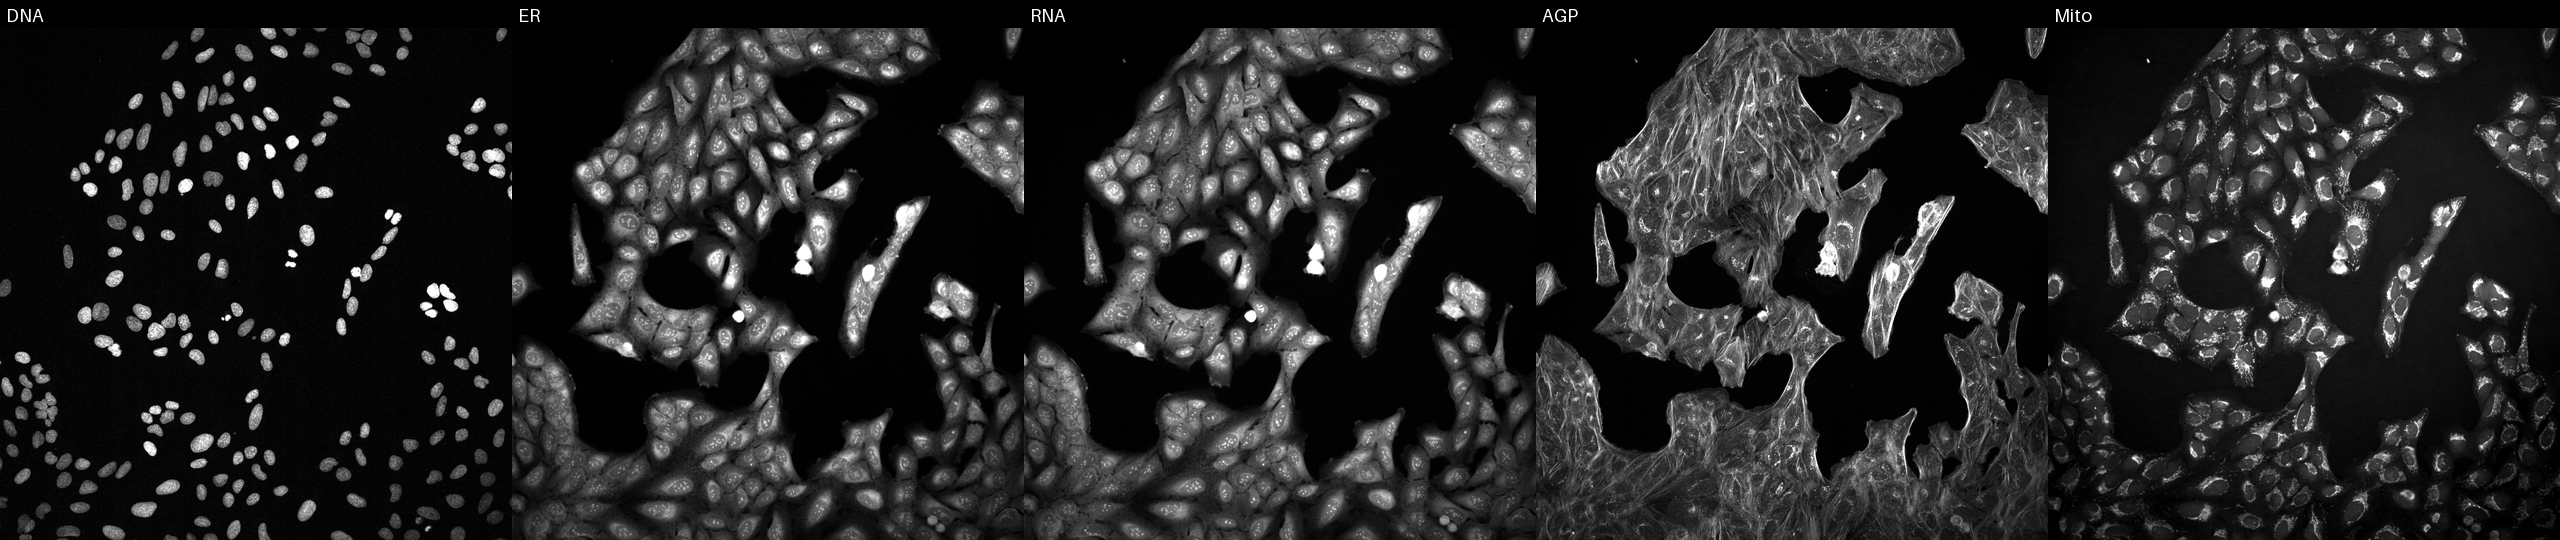
JUMP Cell Painting — TARGET2 plate. U2OS cells exposed to a small-molecule compound (InChIKey LLVZBTWPGQVVLW-UHFFFAOYSA-N) (JUMP id JCP2022_050271). From left to right: DNA, ER, RNA, AGP, and Mito. Source 2, plate 1053600674, well E12.